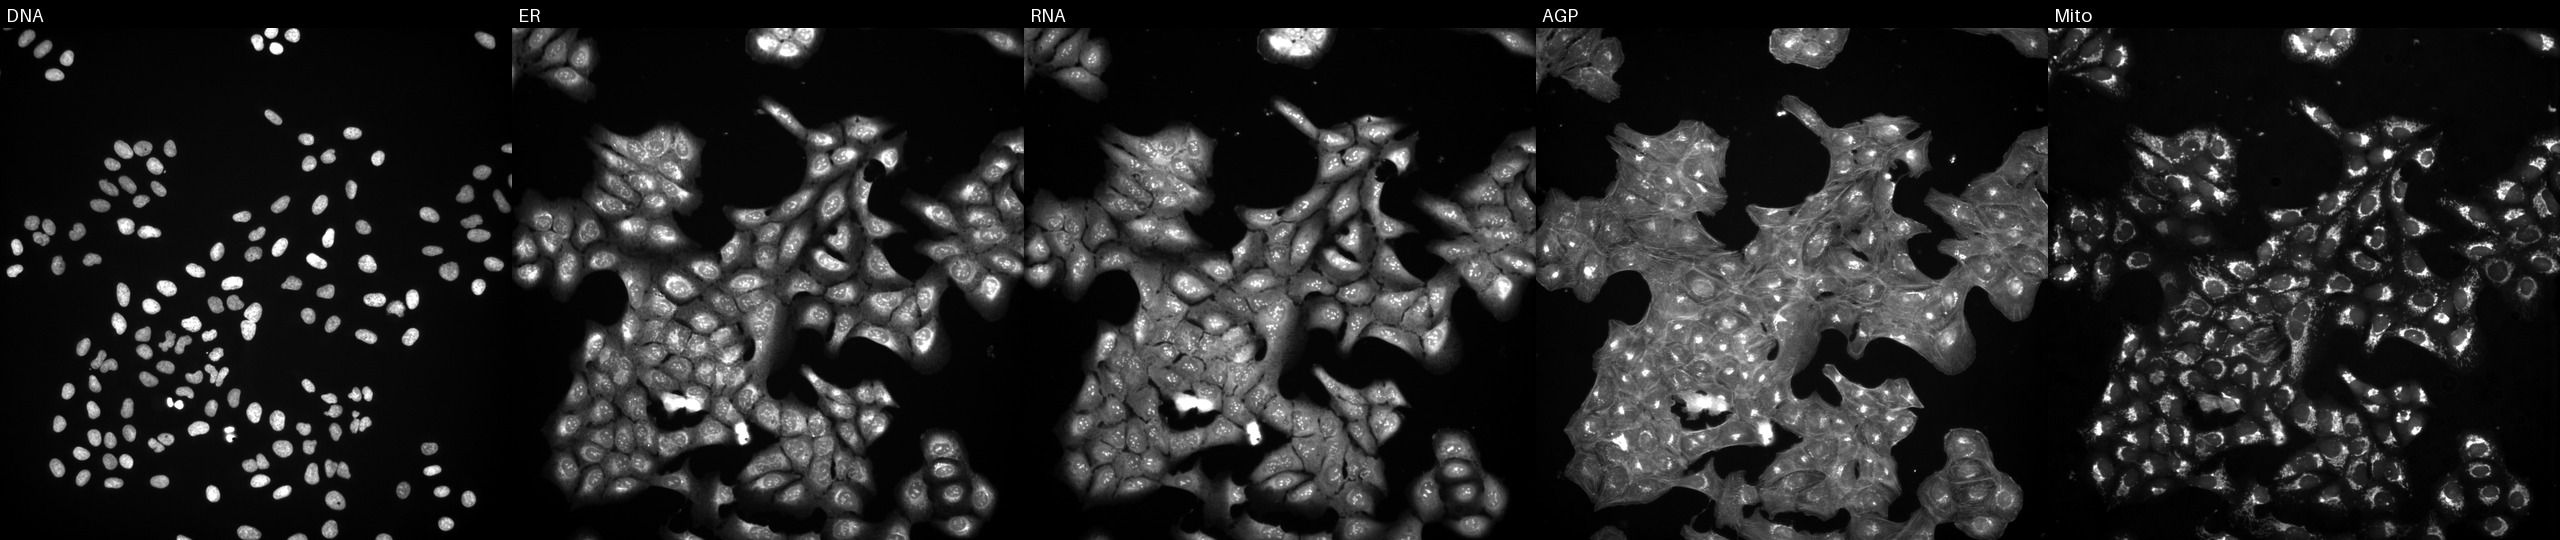
Five-channel Cell Painting image of U2OS cells exposed to a small-molecule compound (InChIKey DKQWRKBVUFBHJS-UHFFFAOYSA-N) (JUMP id JCP2022_016562). From left to right: DNA (nuclei); ER (endoplasmic reticulum); RNA (nucleoli and cytoplasmic RNA); AGP (actin cytoskeleton, Golgi, and plasma membrane); Mito (mitochondria).